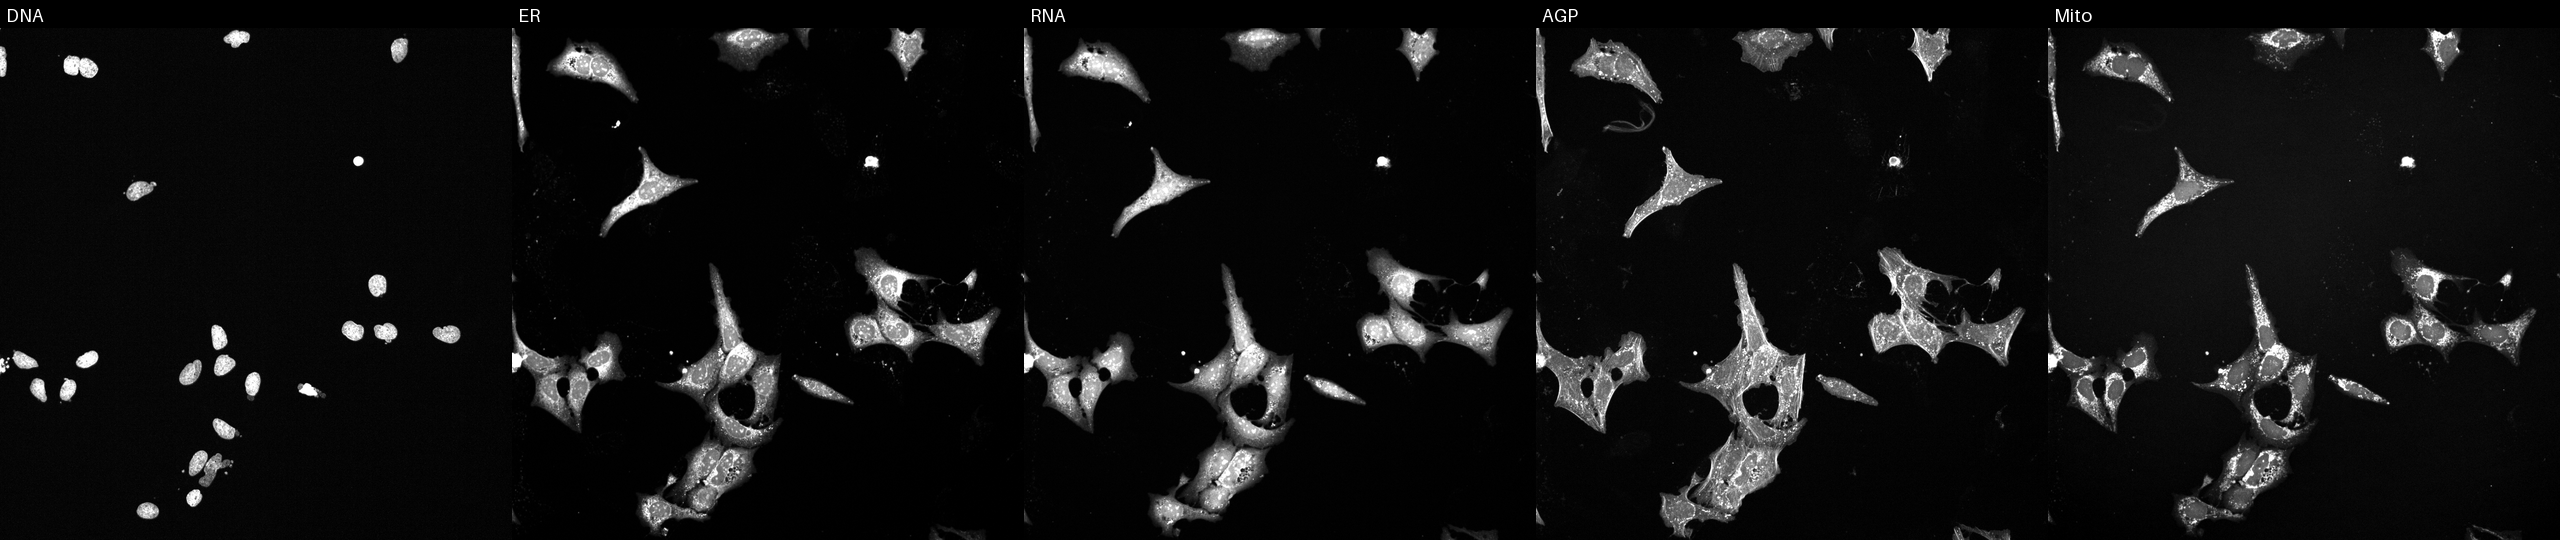
High-content fluorescence microscopy (Cell Painting). Cell line: U2OS. Perturbation: exposed to a small-molecule compound. From left to right: Hoechst 33342, concanavalin A, SYTO 14, phalloidin and WGA, MitoTracker. Source 6, plate 110000294901, well C11.